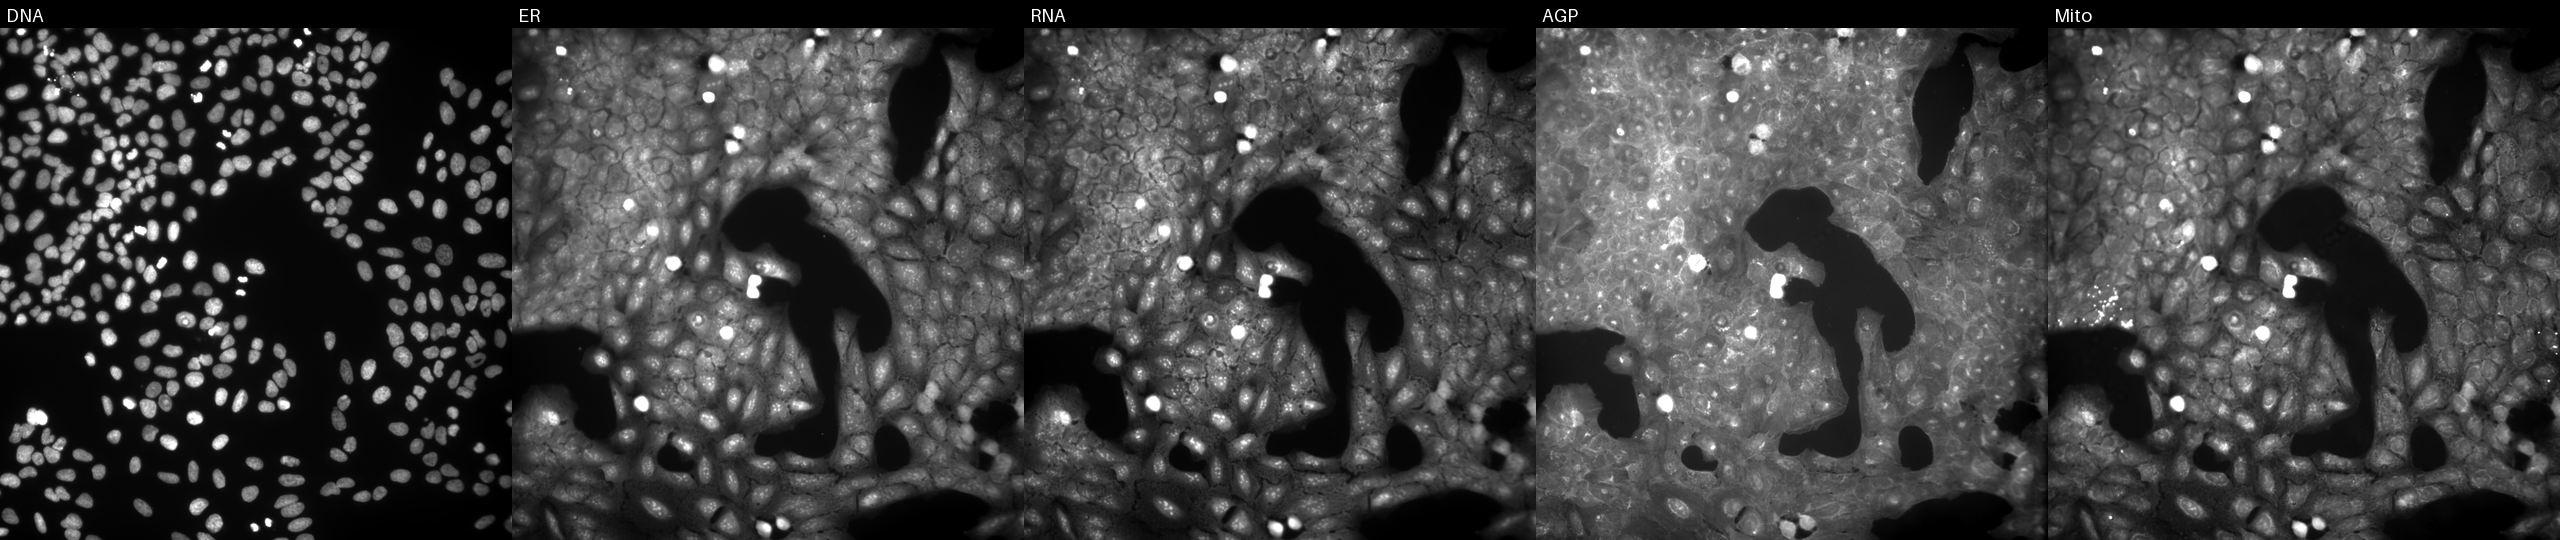
High-content fluorescence microscopy (Cell Painting). Cell line: U2OS. Perturbation: treated with a small-molecule compound (InChIKey UANBPNLCEURUTH-UHFFFAOYSA-N). Channels (left→right): DNA (nuclei); ER (endoplasmic reticulum); RNA (nucleoli and cytoplasmic RNA); AGP (actin cytoskeleton, Golgi, and plasma membrane); Mito (mitochondria).